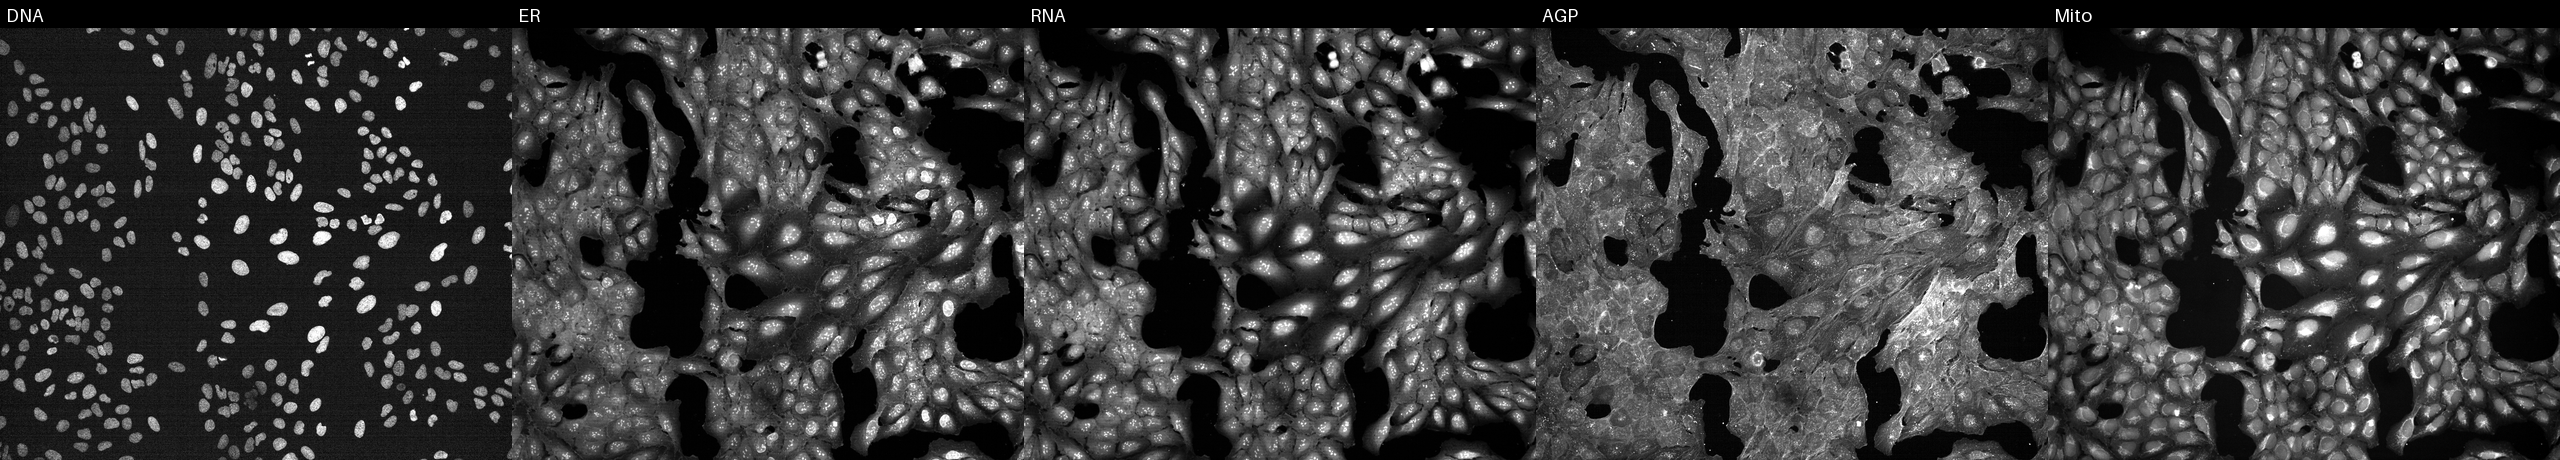
This image strip shows the five Cell Painting channels for a single field of U2OS cells exposed to a small-molecule compound (InChIKey JPGQOUSTVILISH-UHFFFAOYSA-N). From left to right: DNA (nuclei); ER (endoplasmic reticulum); RNA (nucleoli and cytoplasmic RNA); AGP (actin cytoskeleton, Golgi, and plasma membrane); Mito (mitochondria). Source 7, plate CP1-SC1-25, well G08.